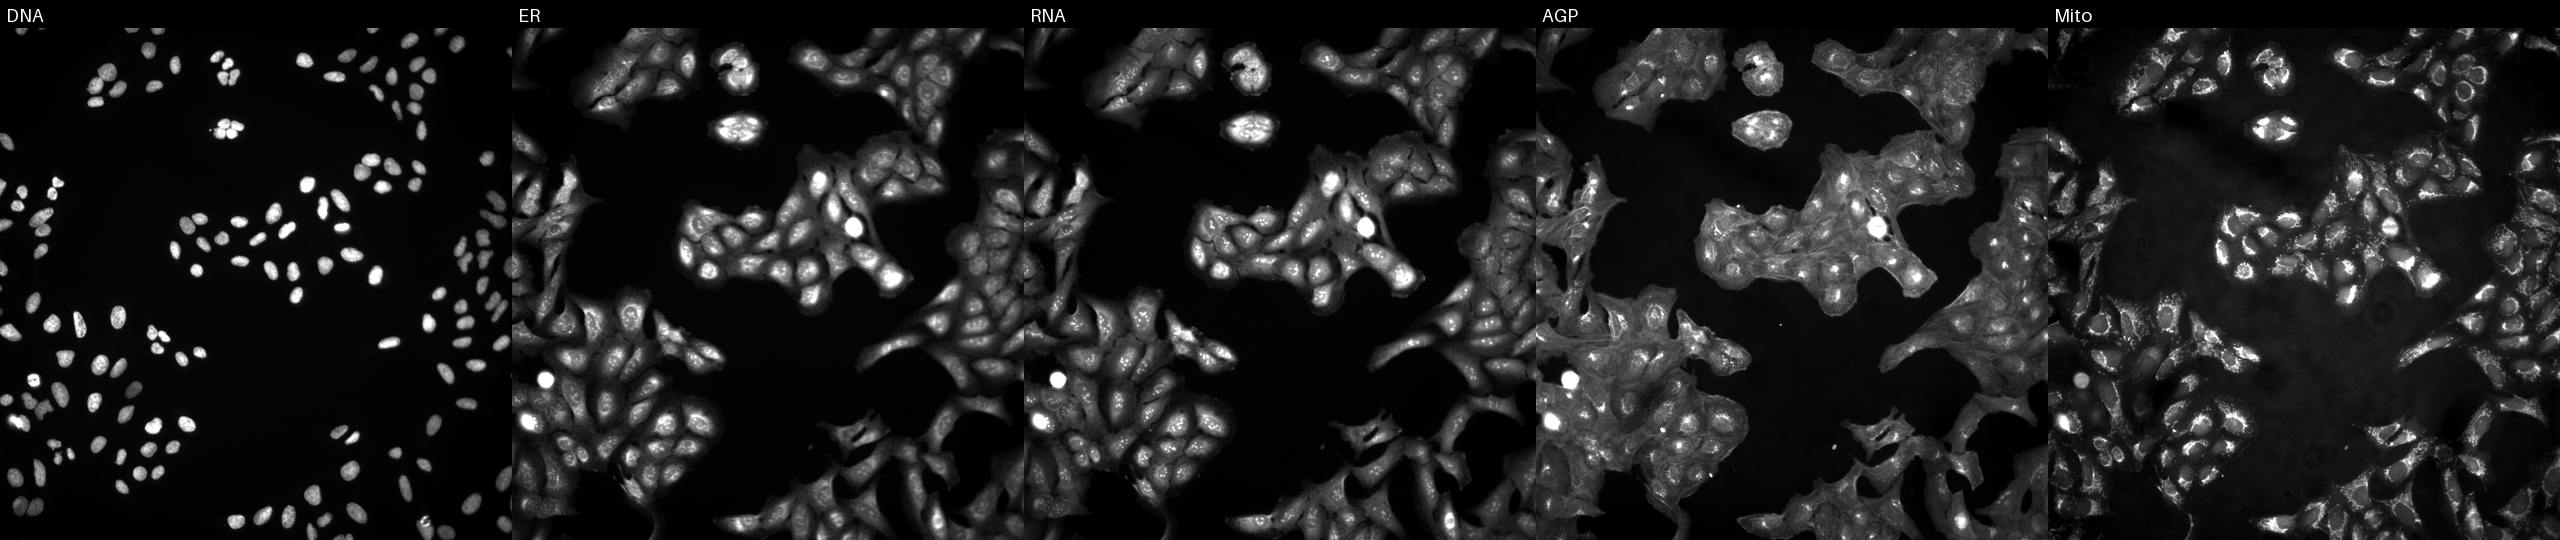
High-content fluorescence microscopy (Cell Painting). Cell line: U2OS. Perturbation: untreated (empty-well control). Channels (left→right): Hoechst 33342, concanavalin A, SYTO 14, phalloidin and WGA, MitoTracker.